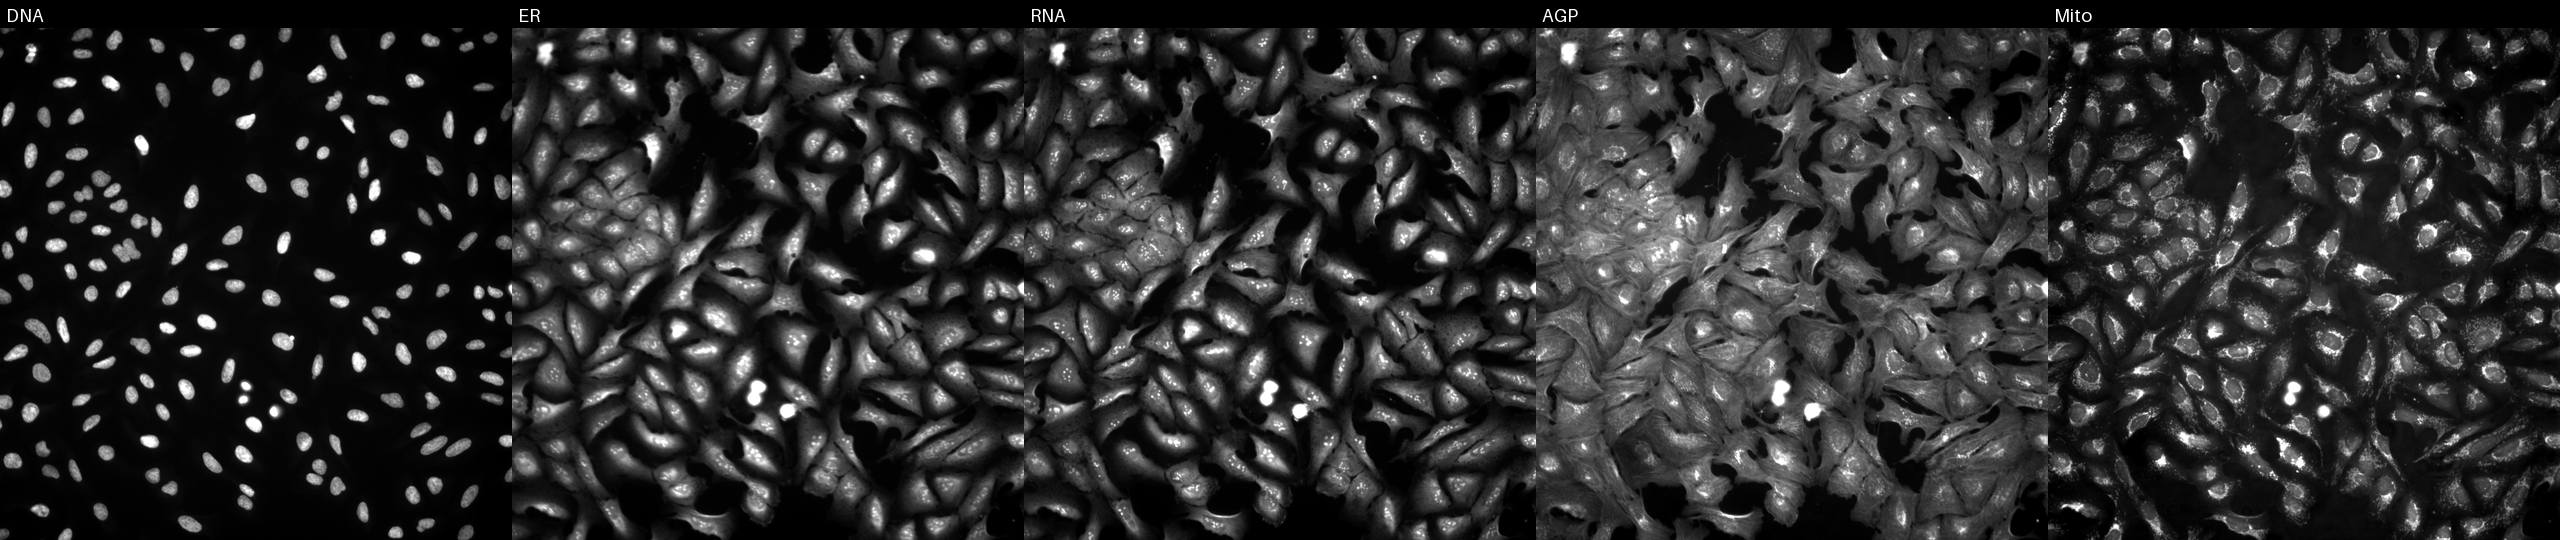
Five-channel Cell Painting image of U2OS cells transduced with an ORF construct for MGST2. Panels show, left to right, DNA (nuclei); ER (endoplasmic reticulum); RNA (nucleoli and cytoplasmic RNA); AGP (actin cytoskeleton, Golgi, and plasma membrane); Mito (mitochondria). Source 4, plate BR00124784, well H02.